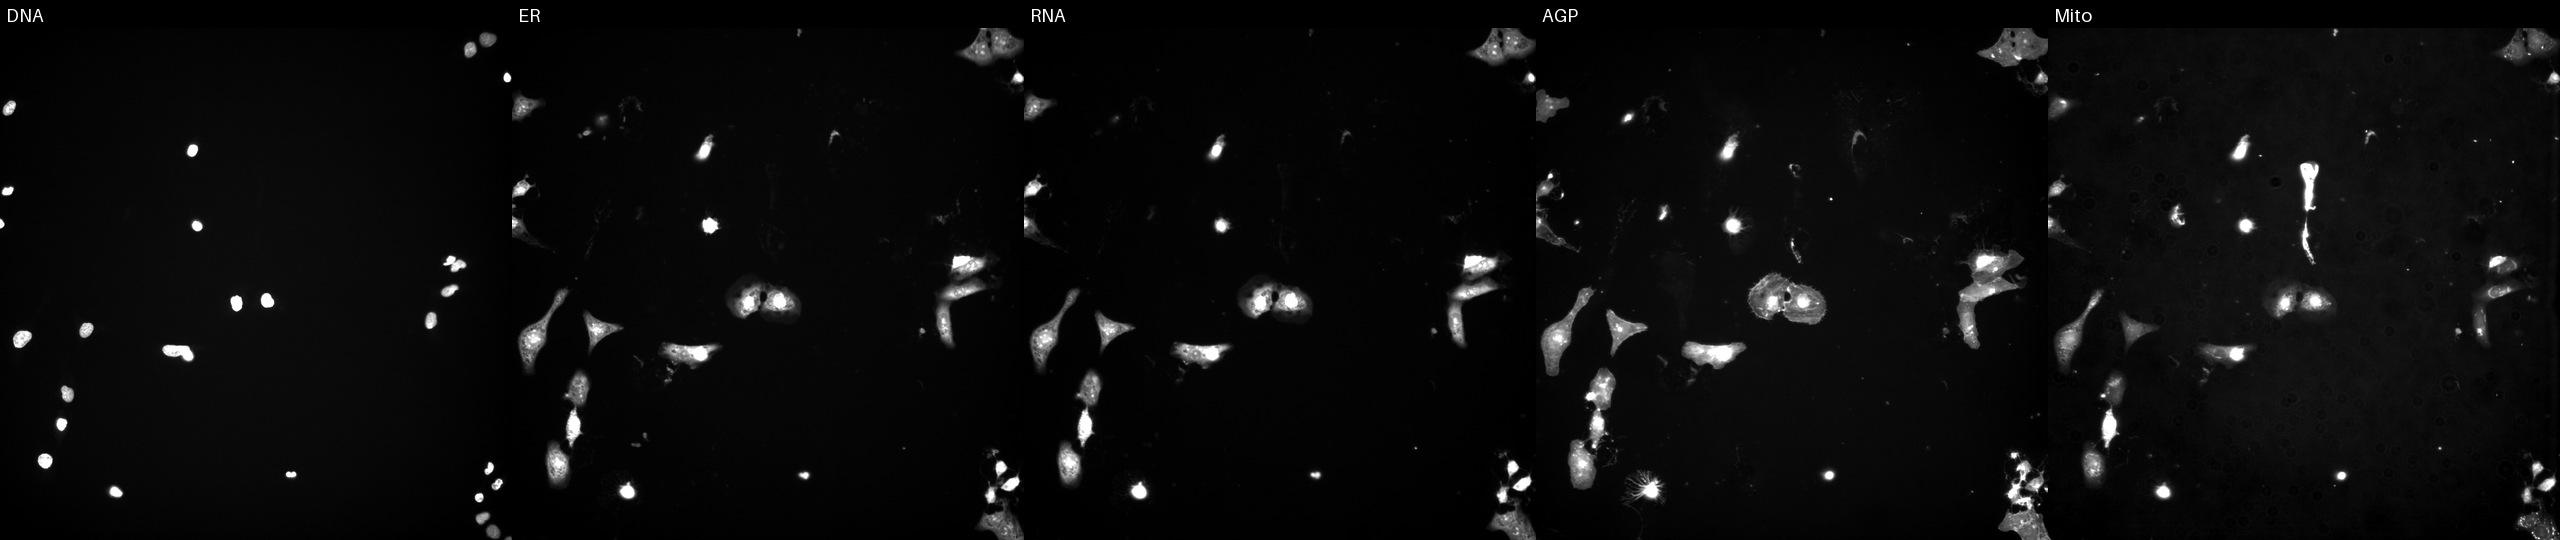
JUMP Cell Painting — TARGET2 plate. U2OS cells exposed to a small-molecule compound (JUMP id JCP2022_001890). From left to right: DNA, ER, RNA, AGP, and Mito.